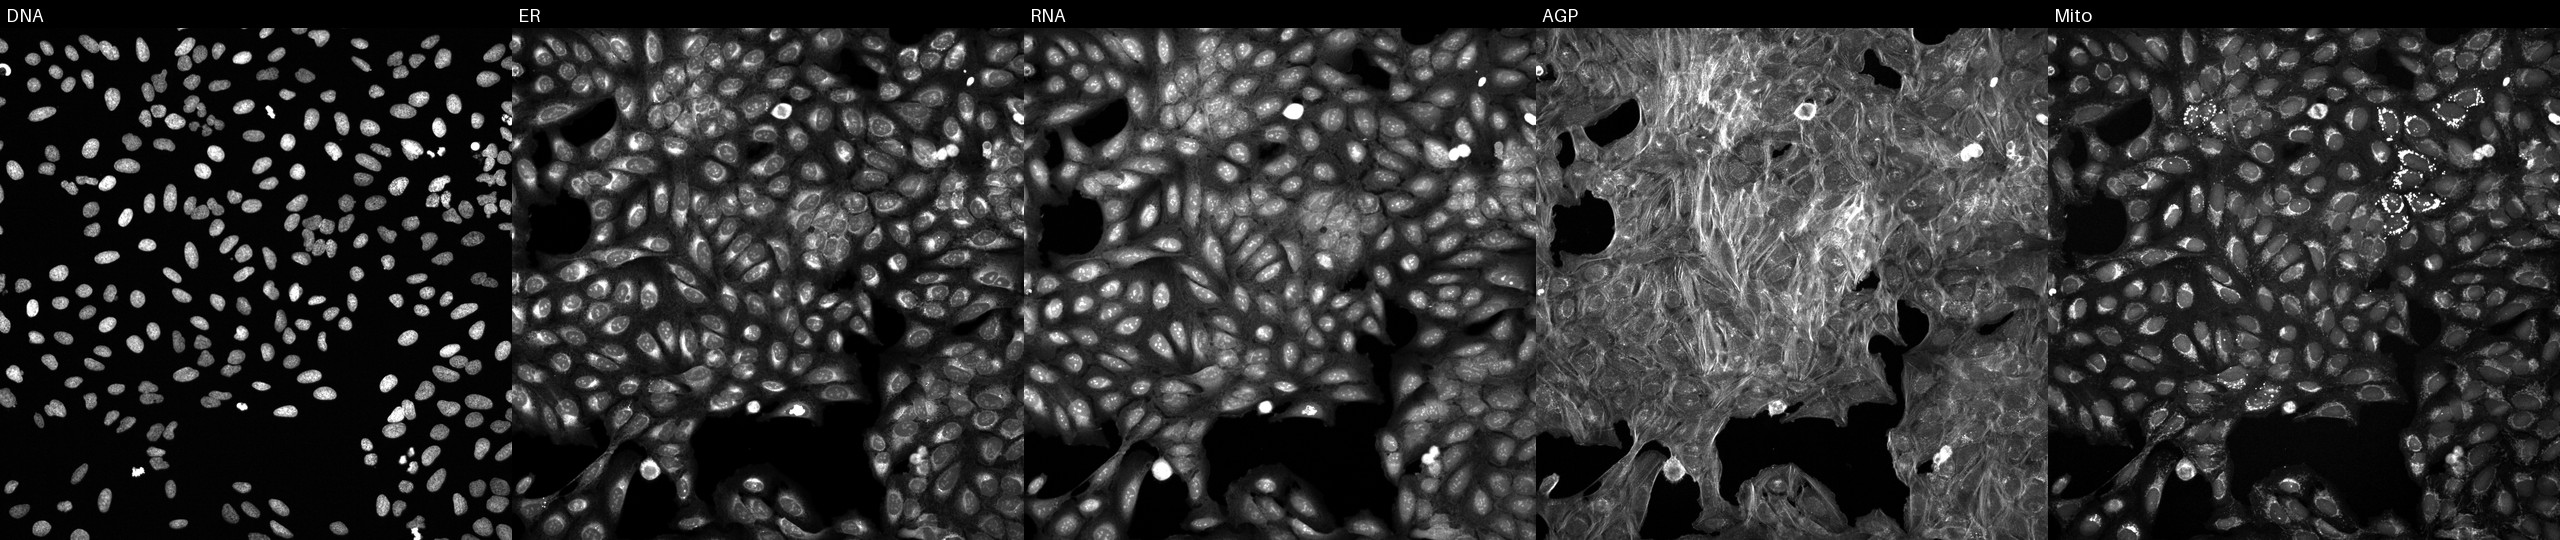
Five-channel Cell Painting image of U2OS cells treated with a small-molecule compound. Channels (left→right): DNA, ER, RNA, AGP, and Mito.